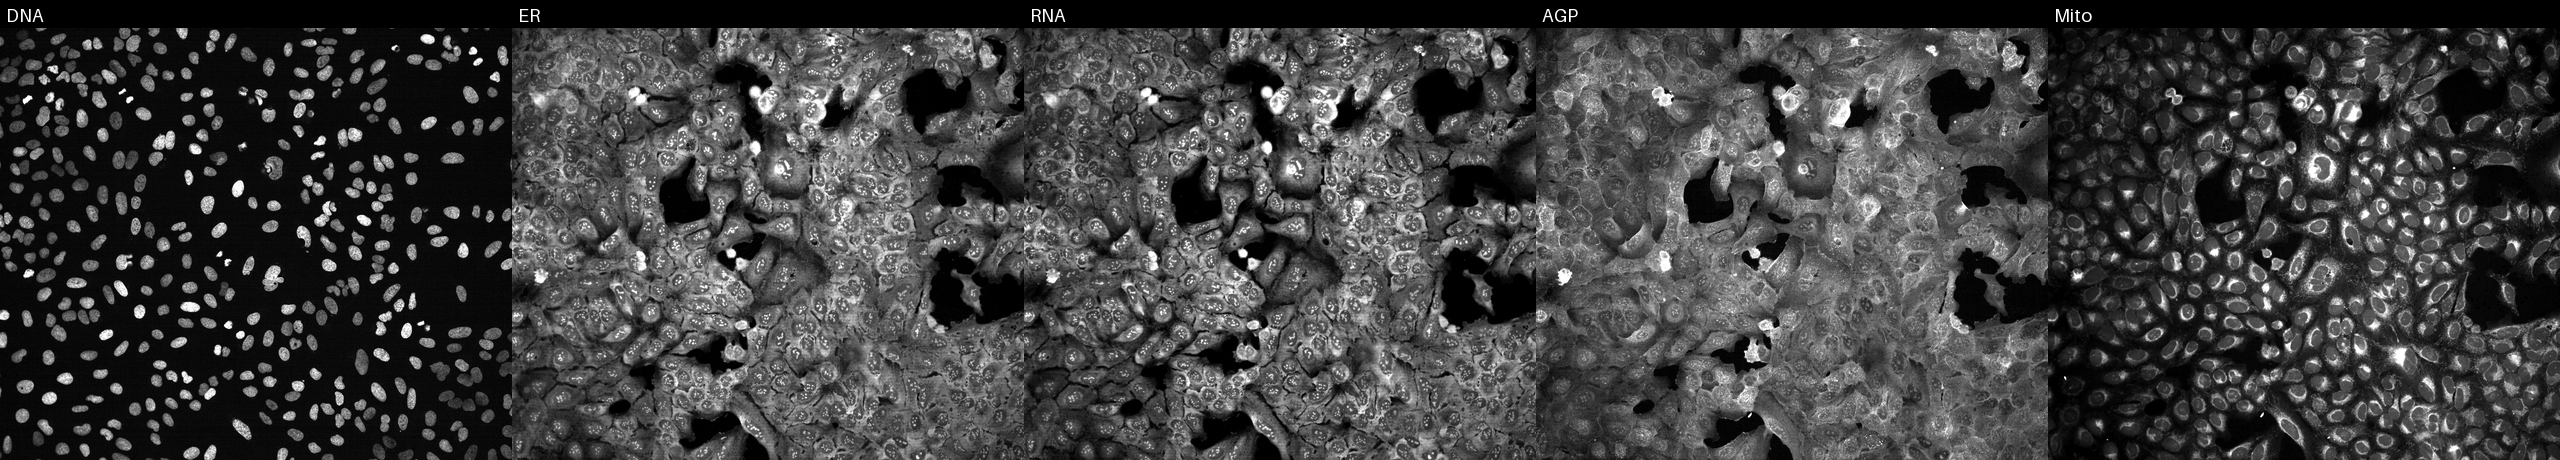
High-content fluorescence microscopy (Cell Painting). Cell line: U2OS. Perturbation: following CRISPR knockout of SLC41A2. Panels show, left to right, DNA (nuclei); ER (endoplasmic reticulum); RNA (nucleoli and cytoplasmic RNA); AGP (actin cytoskeleton, Golgi, and plasma membrane); Mito (mitochondria). Source 13, plate CP-CC9-R2-02, well I17.